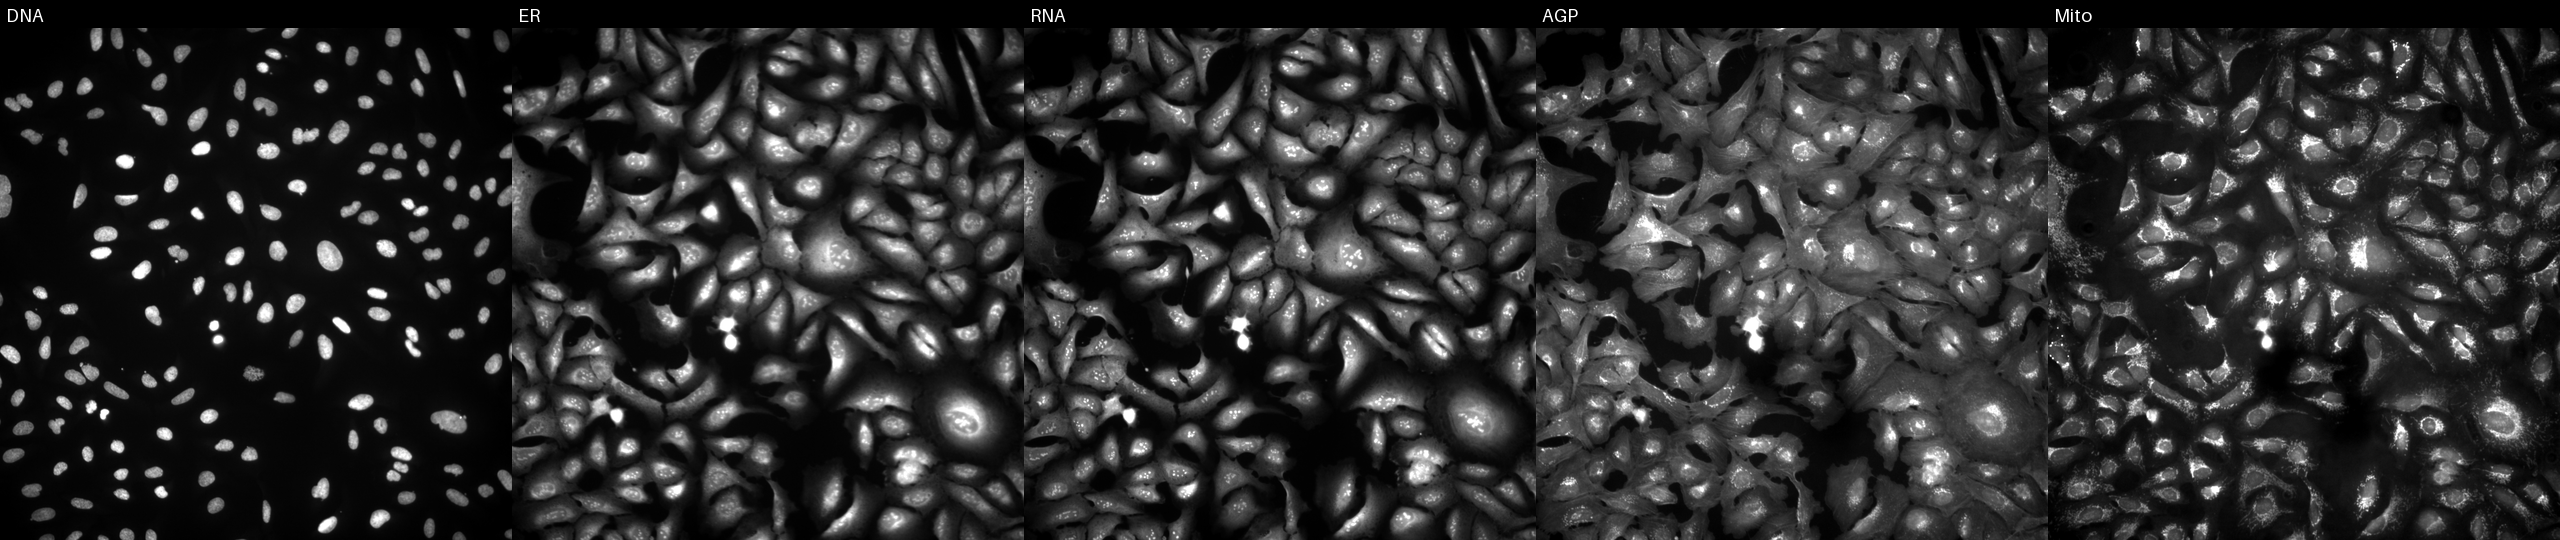
This image strip shows the five Cell Painting channels for a single field of U2OS cells transduced with an ORF construct for C8orf31. Panels show, left to right, DNA, ER, RNA, AGP, and Mito.